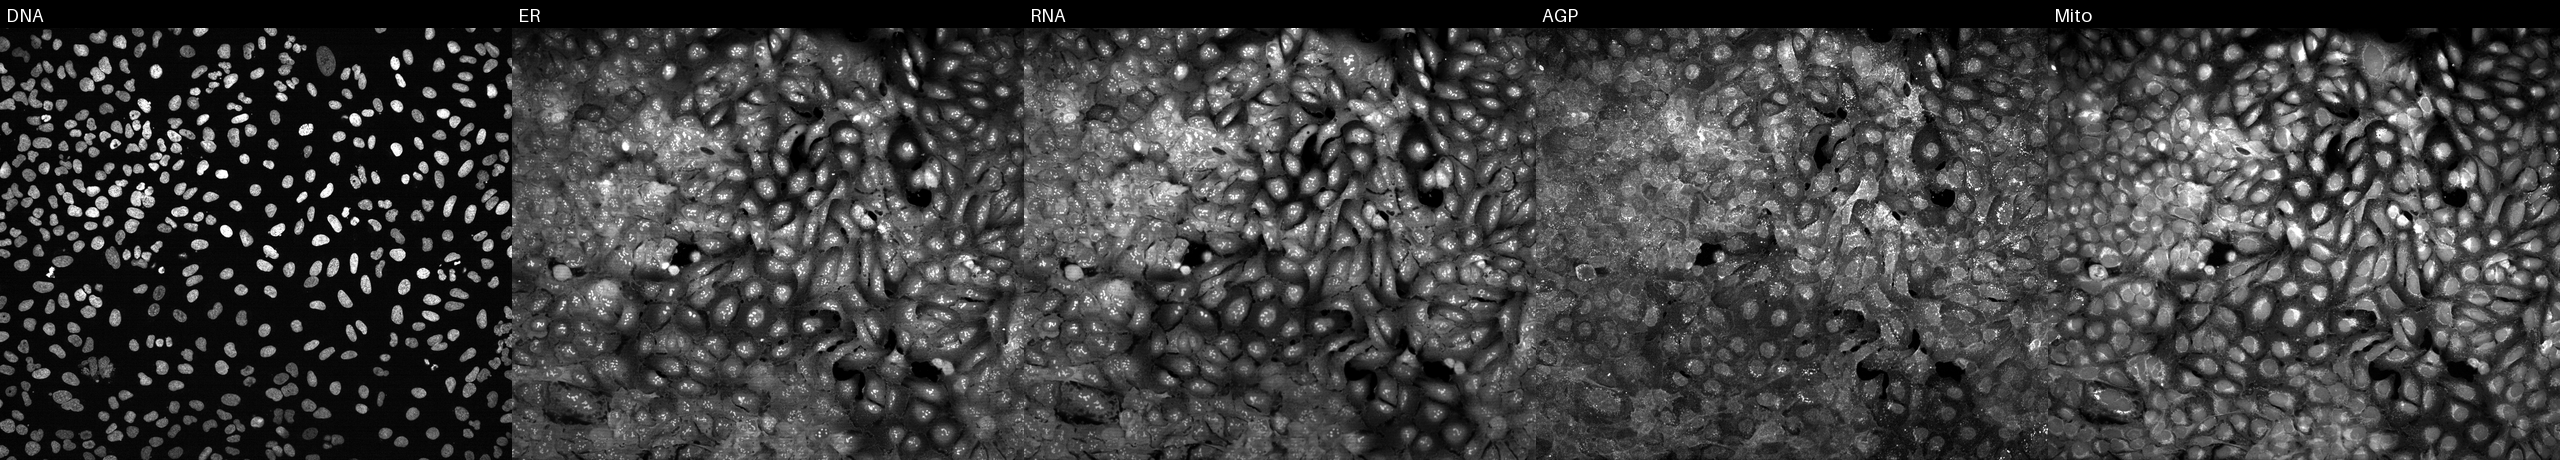
Channels (left→right): DNA (nuclei); ER (endoplasmic reticulum); RNA (nucleoli and cytoplasmic RNA); AGP (actin cytoskeleton, Golgi, and plasma membrane); Mito (mitochondria). U2OS osteosarcoma cells following CRISPR knockout of CBX7 (JUMP id JCP2022_801096). Cell Painting assay, JUMP-CP dataset.